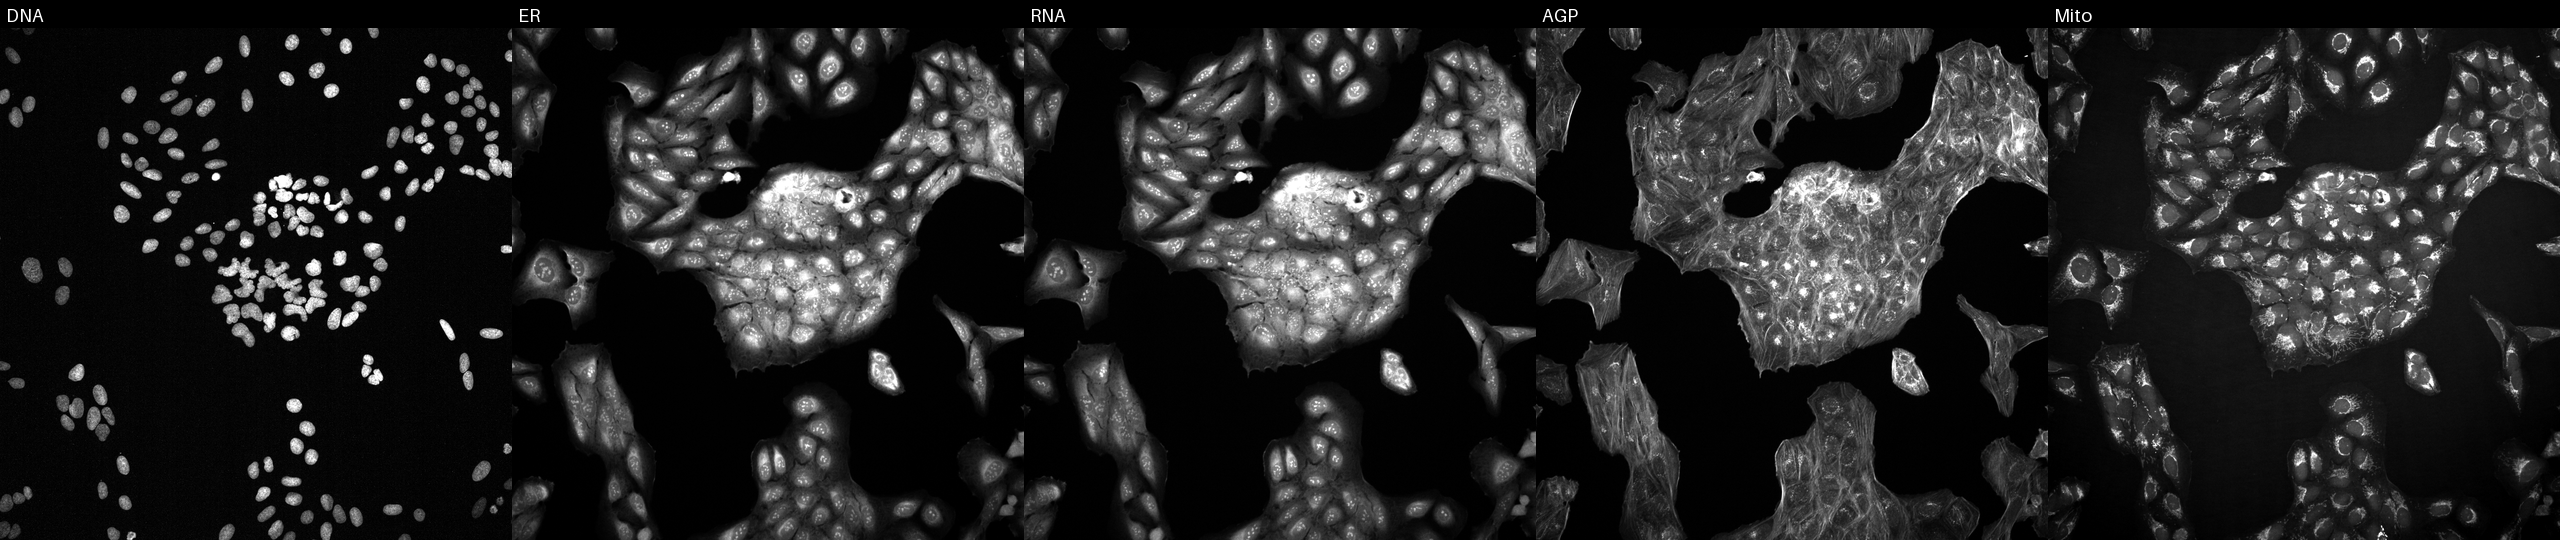
This image strip shows the five Cell Painting channels for a single field of U2OS cells exposed to DMSO alone as a negative control. The five panels, left to right, show DNA, ER, RNA, AGP, and Mito. Source 2, plate 1053600674, well B12.